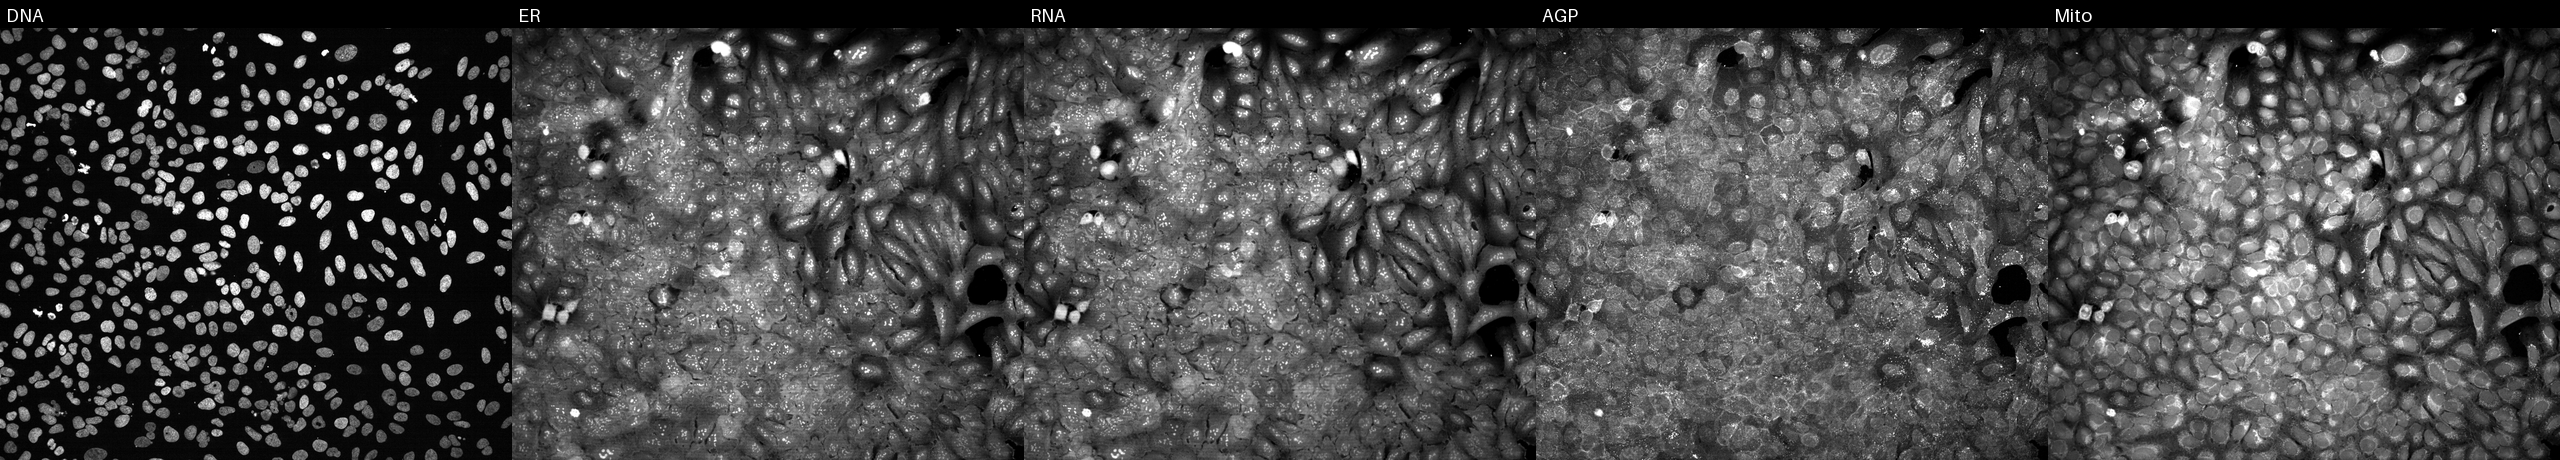
U2OS cells, Cell Painting assay, CRISPR-edited to disrupt AMPD1. Channels (left→right): DNA, ER, RNA, AGP, and Mito. Each panel is percentile-stretched 16-bit fluorescence.